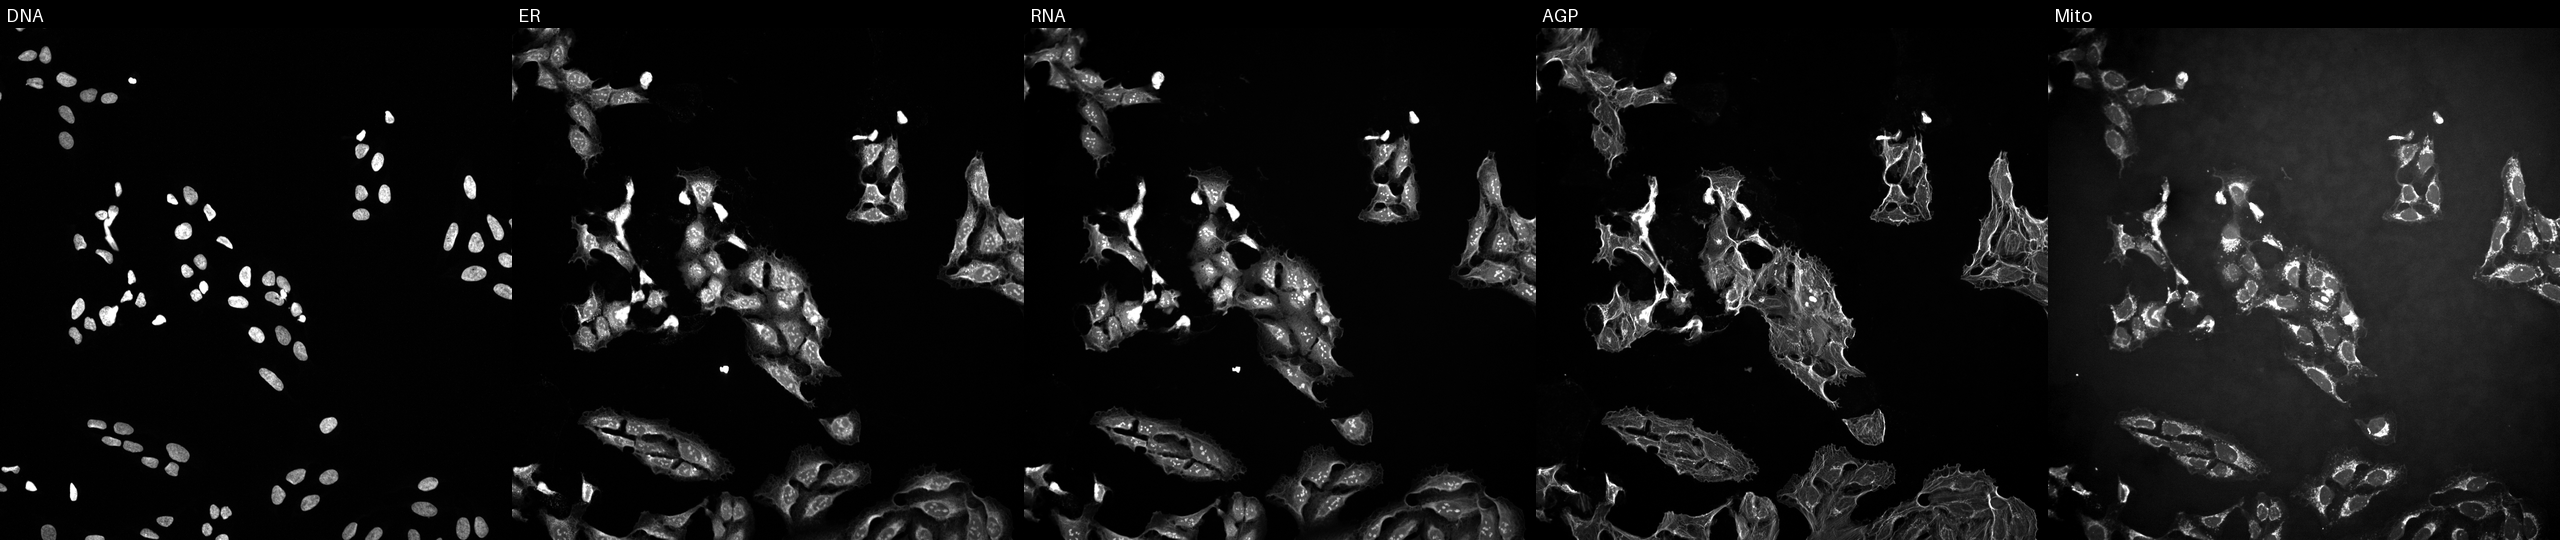
Five-channel Cell Painting image of U2OS cells perturbed with a small-molecule compound (InChIKey MQQNFDZXWVTQEH-UHFFFAOYSA-N). From left to right: DNA, ER, RNA, AGP, and Mito. Source 10, plate Dest210726-160150, well N05.